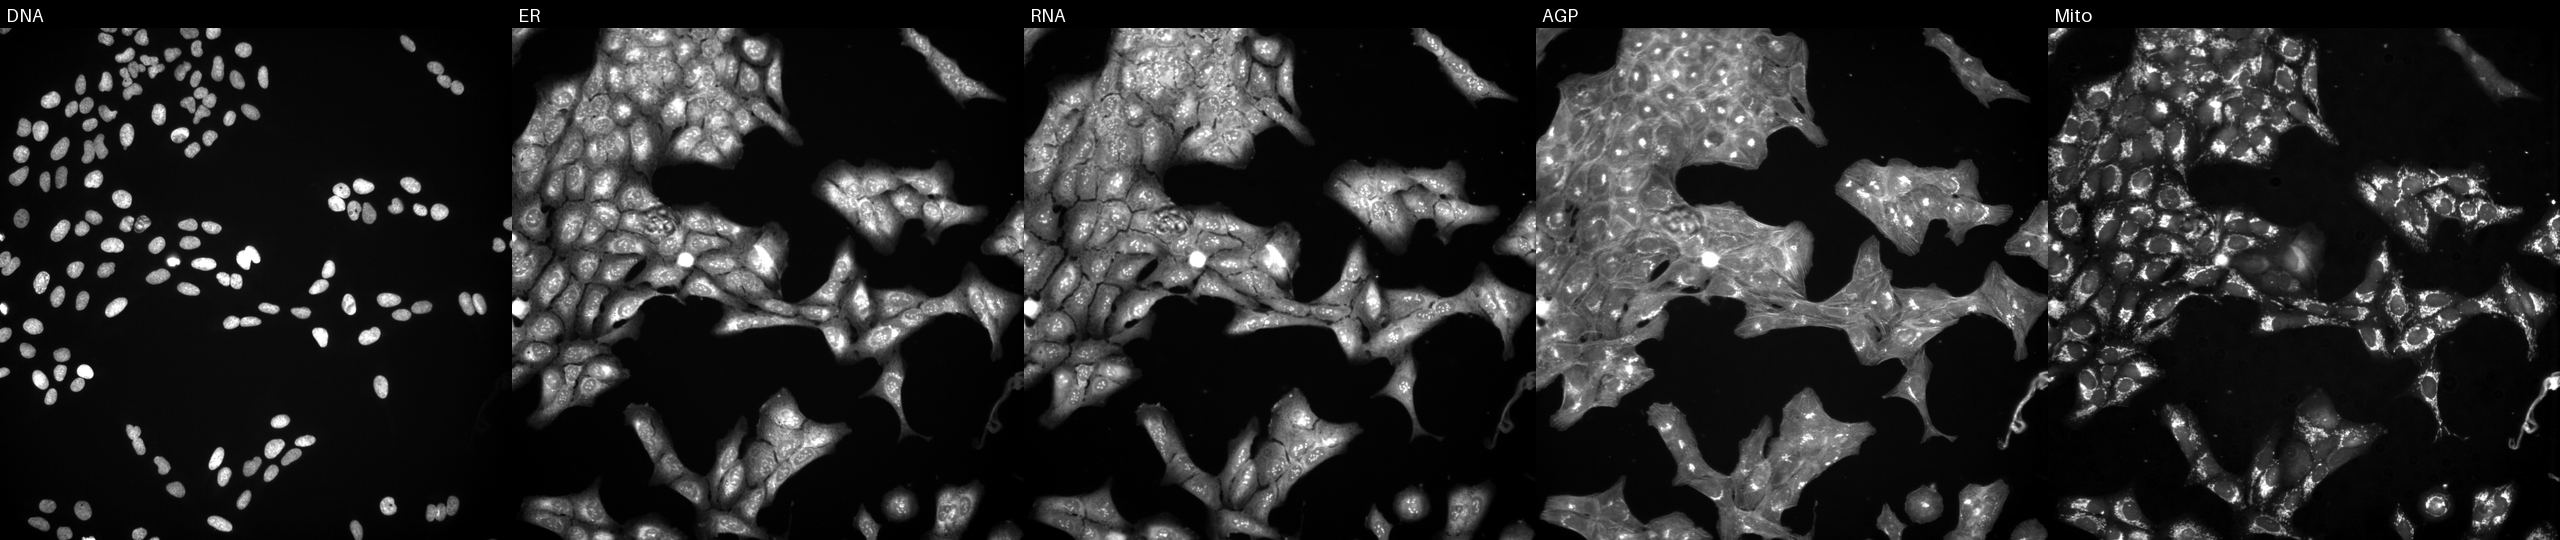
This image strip shows the five Cell Painting channels for a single field of U2OS cells perturbed with a small-molecule compound (InChIKey AGZZTXMBYMTHSS-UHFFFAOYSA-N) (JUMP id JCP2022_001358). Channels (left→right): Hoechst 33342, concanavalin A, SYTO 14, phalloidin and WGA, MitoTracker. Source 3, plate BR5867b3, well D03.